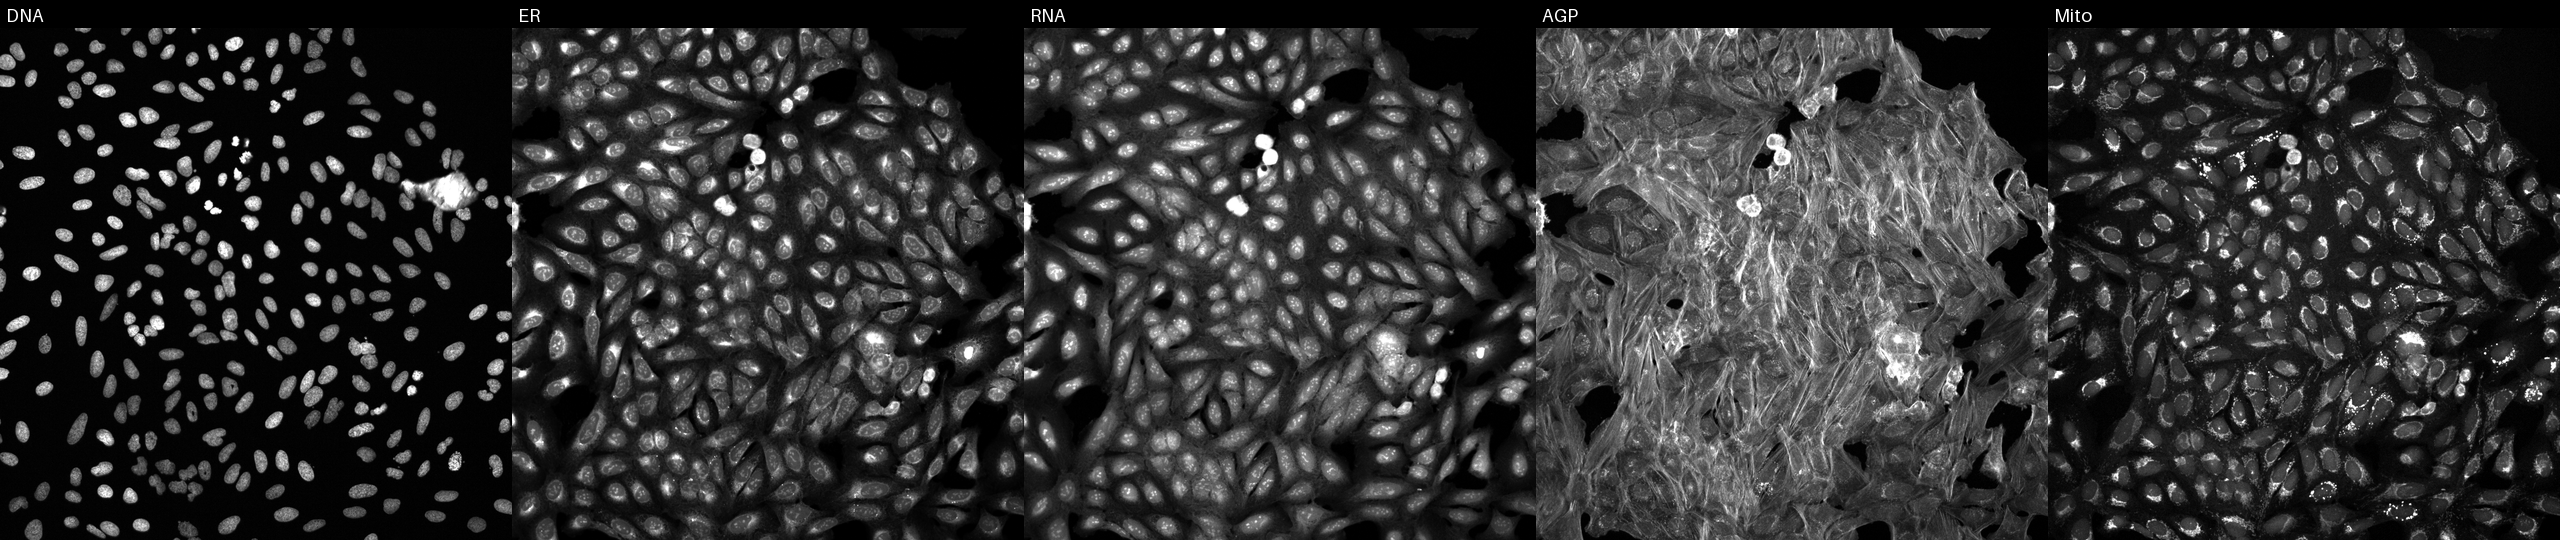
U2OS cells, Cell Painting assay, exposed to a small-molecule compound (InChIKey BZDFIGKJRFKUSP-UHFFFAOYSA-N). Panels show, left to right, DNA (nuclei); ER (endoplasmic reticulum); RNA (nucleoli and cytoplasmic RNA); AGP (actin cytoskeleton, Golgi, and plasma membrane); Mito (mitochondria). Each panel is percentile-stretched 16-bit fluorescence.